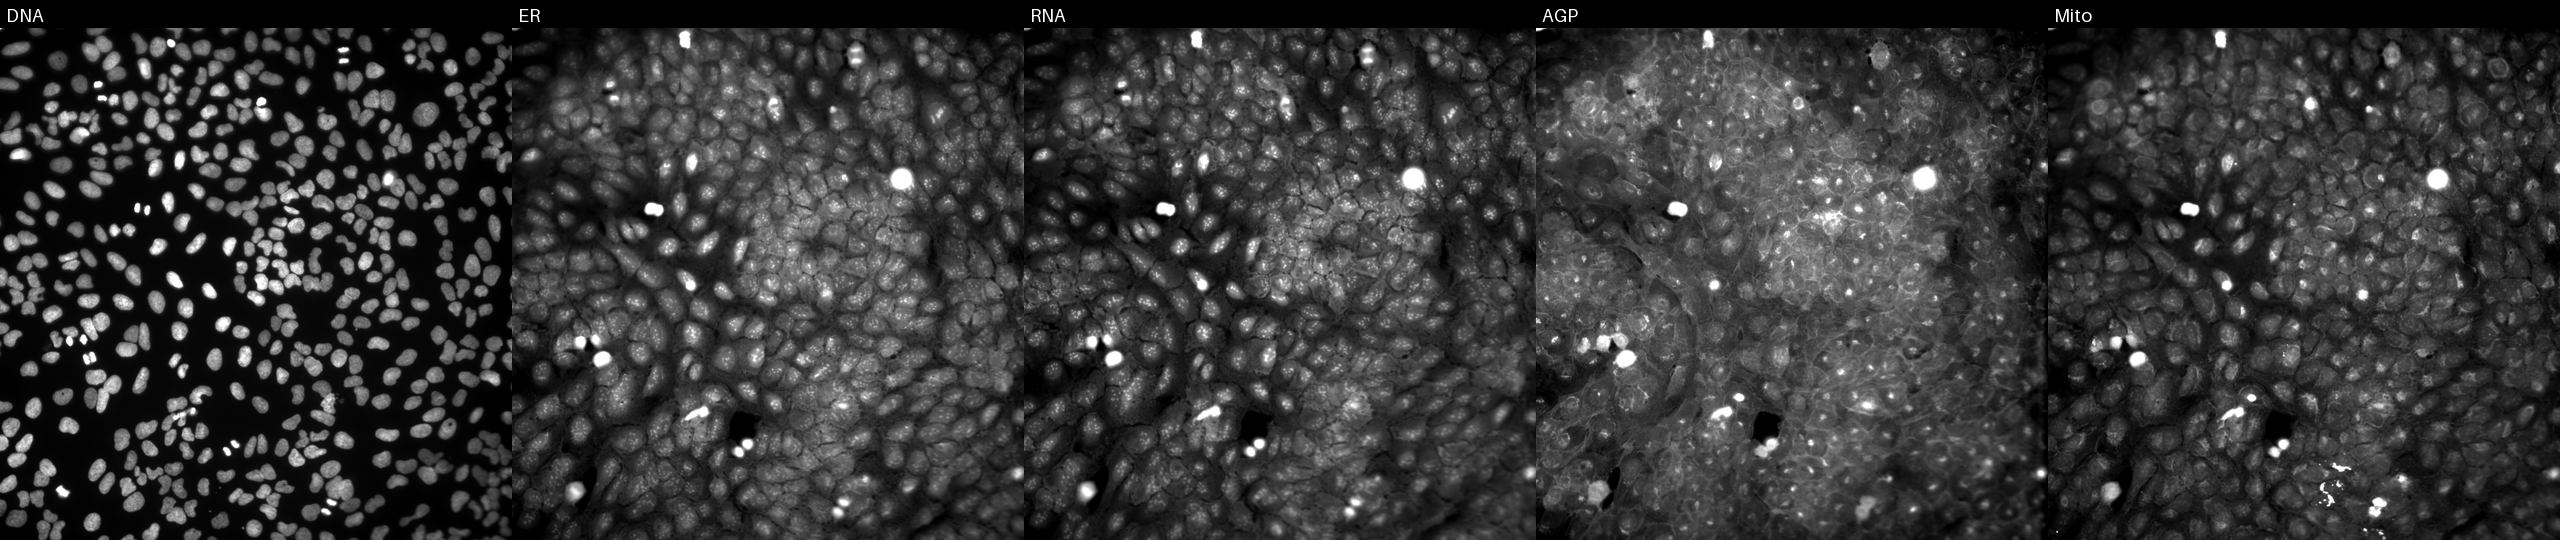
JUMP Cell Painting — COMPOUND plate. U2OS cells exposed to a small-molecule compound (InChIKey CSSPIWQNJFMNBN-UHFFFAOYSA-N). From left to right: DNA (nuclei); ER (endoplasmic reticulum); RNA (nucleoli and cytoplasmic RNA); AGP (actin cytoskeleton, Golgi, and plasma membrane); Mito (mitochondria).